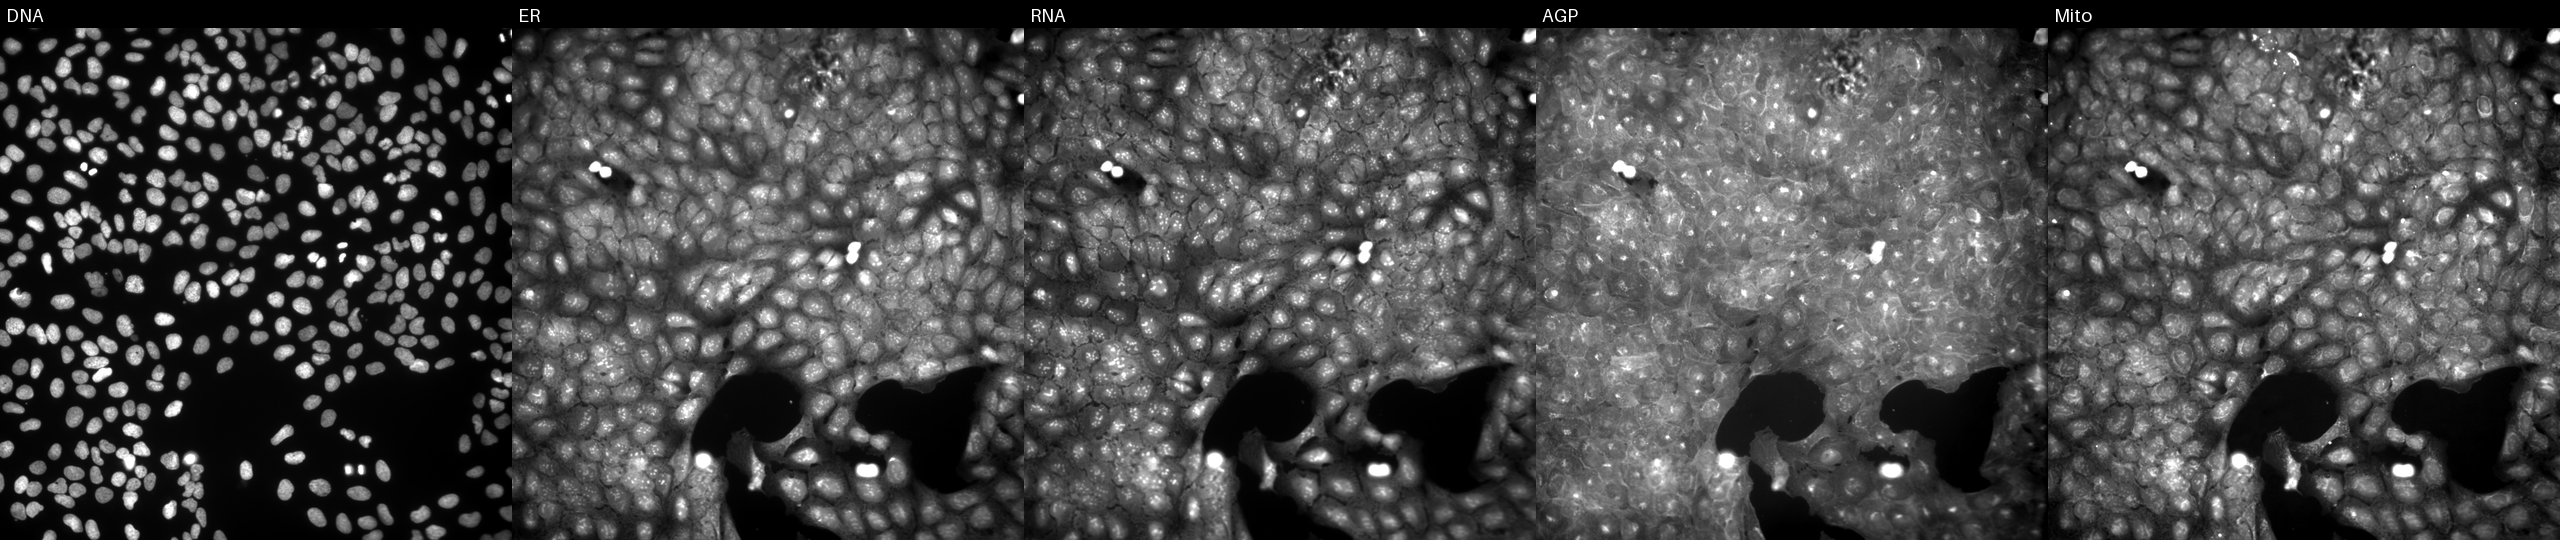
U2OS cells, Cell Painting assay, exposed to a small-molecule compound [SMILES: CCCOc1ccc(CSc2n[nH]c(C)n2)cc1]. From left to right: DNA, ER, RNA, AGP, and Mito. Each panel is percentile-stretched 16-bit fluorescence.